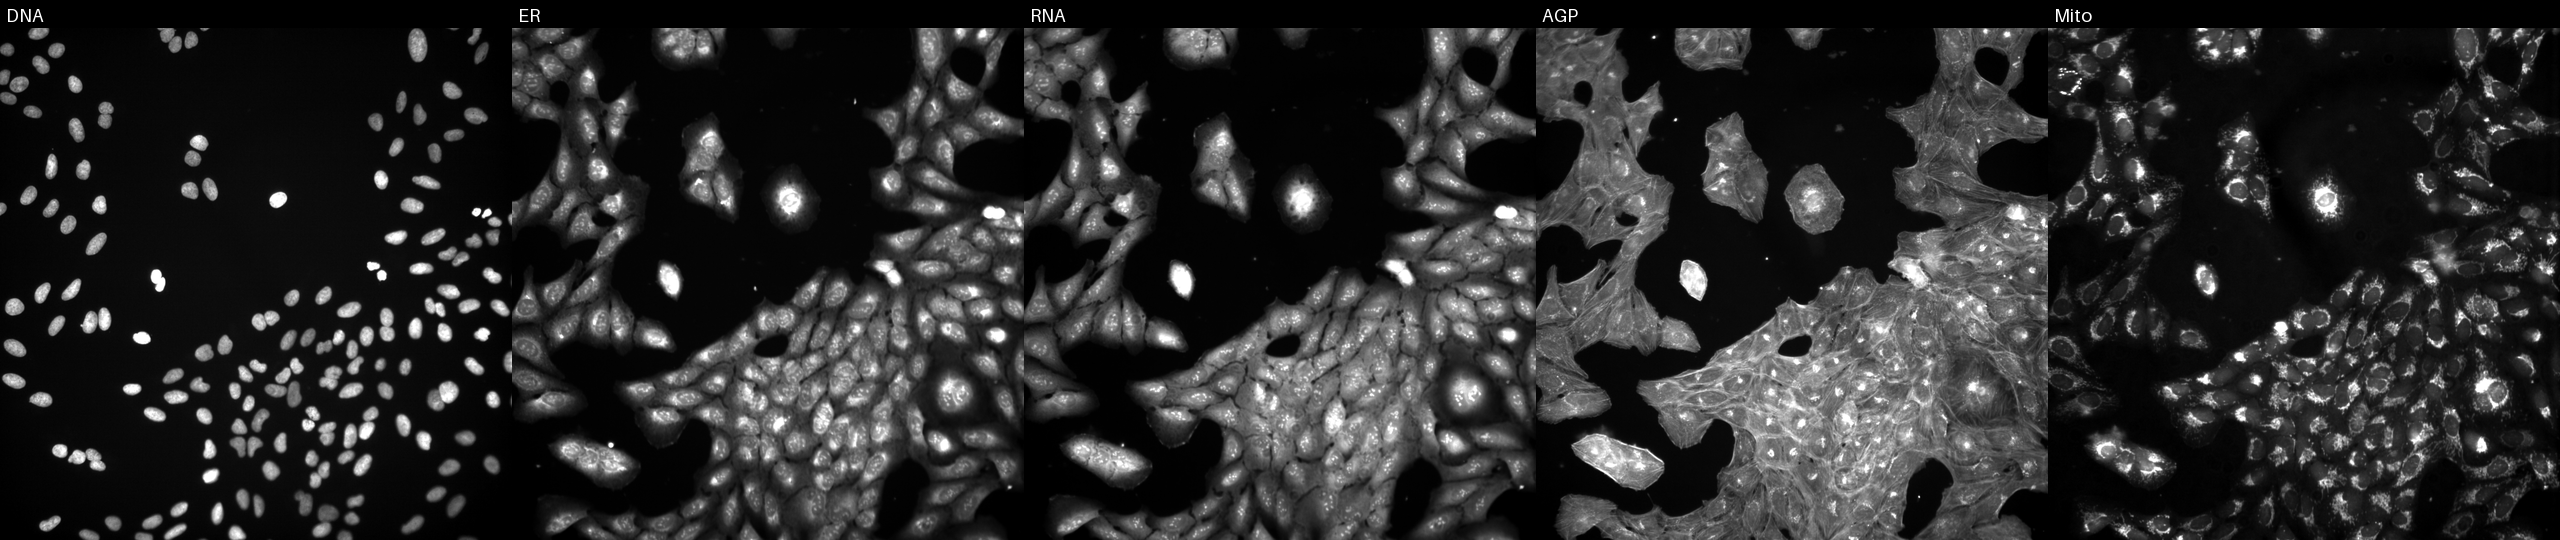
JUMP Cell Painting — TARGET2 plate. U2OS cells perturbed with a small-molecule compound (InChIKey RATZLMXRALDSJW-UHFFFAOYSA-N). From left to right: DNA (nuclei); ER (endoplasmic reticulum); RNA (nucleoli and cytoplasmic RNA); AGP (actin cytoskeleton, Golgi, and plasma membrane); Mito (mitochondria).